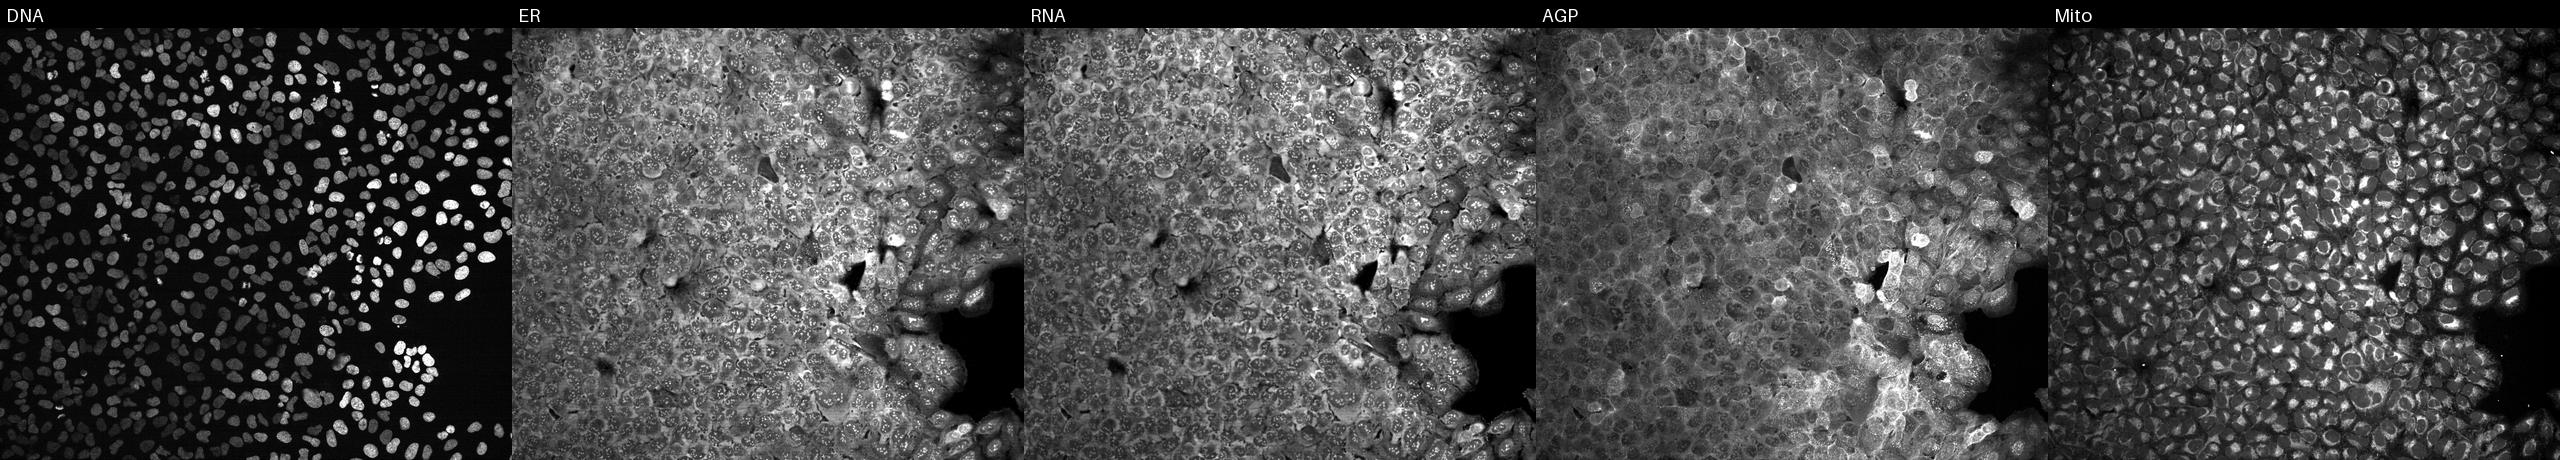
Five-channel Cell Painting image of U2OS cells with a non-targeting CRISPR guide (negative control) (JUMP id JCP2022_800002). Panels show, left to right, DNA, ER, RNA, AGP, and Mito. Source 13, plate CP-CC9-R4-04, well D02.